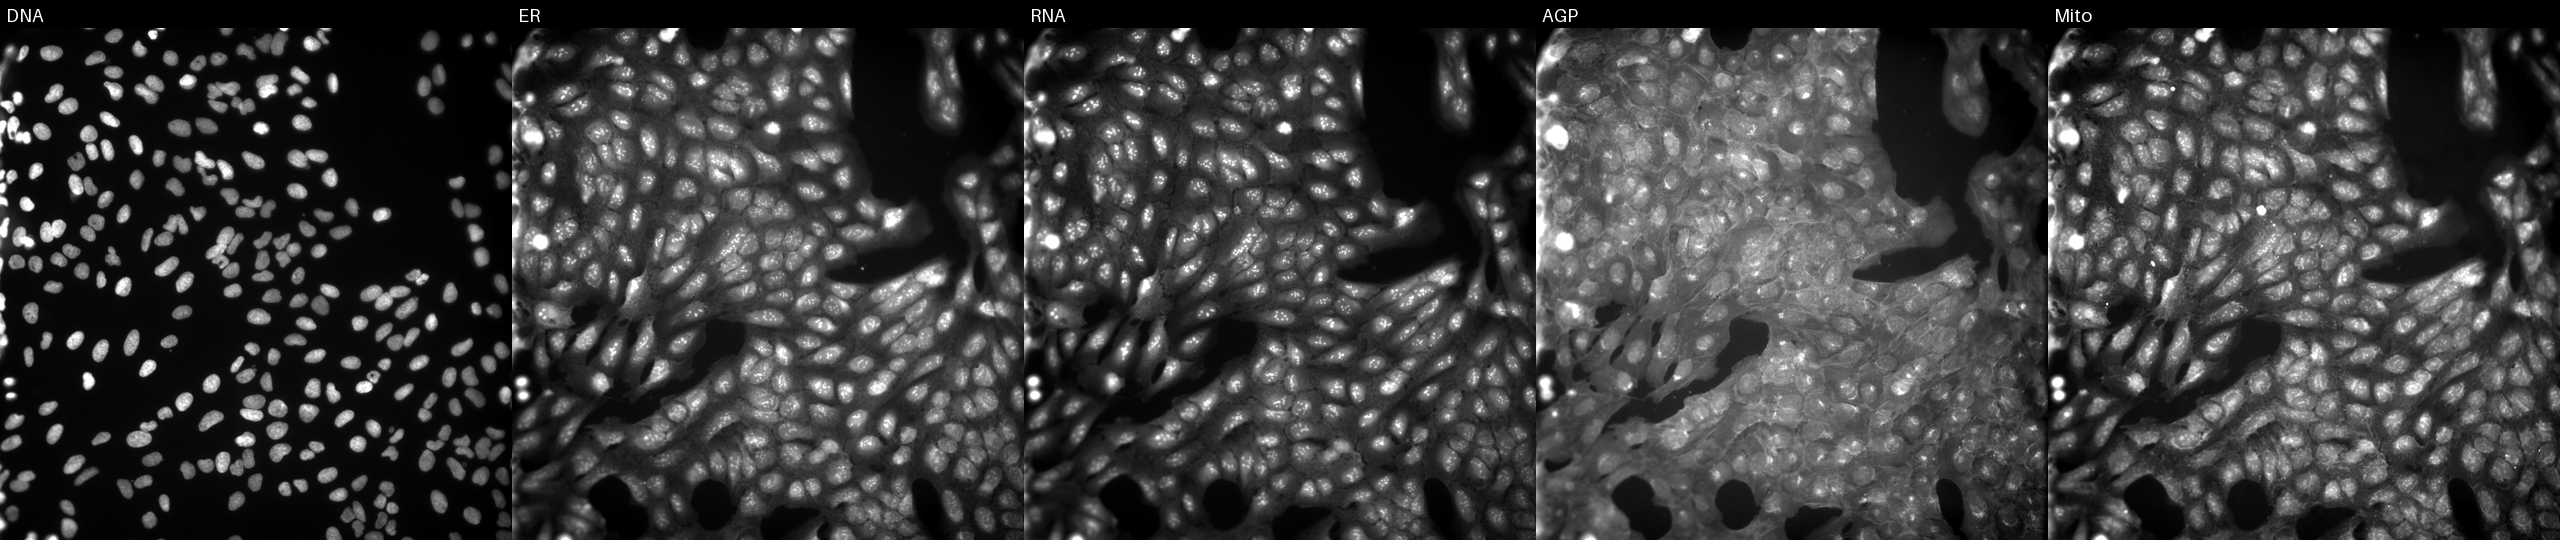
JUMP Cell Painting — COMPOUND plate. U2OS cells treated with a small-molecule compound (InChIKey BOLSJMUPEQCJLH-UHFFFAOYSA-N). Panels show, left to right, DNA, ER, RNA, AGP, and Mito.